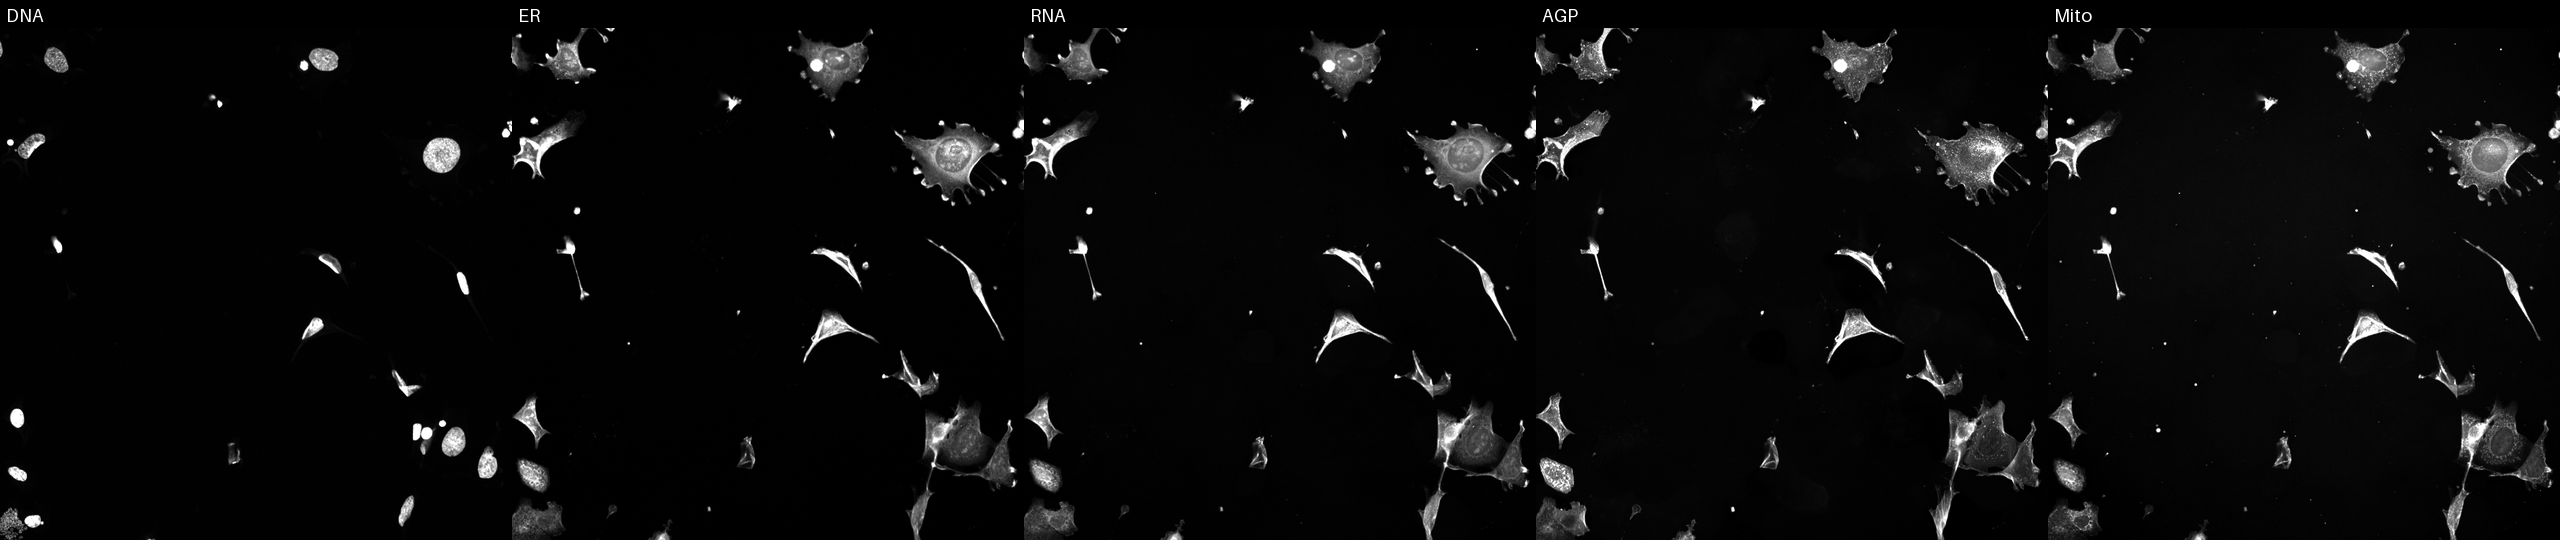
This image strip shows the five Cell Painting channels for a single field of U2OS cells perturbed with a small-molecule compound (JUMP id JCP2022_056401). From left to right: Hoechst 33342, concanavalin A, SYTO 14, phalloidin and WGA, MitoTracker.